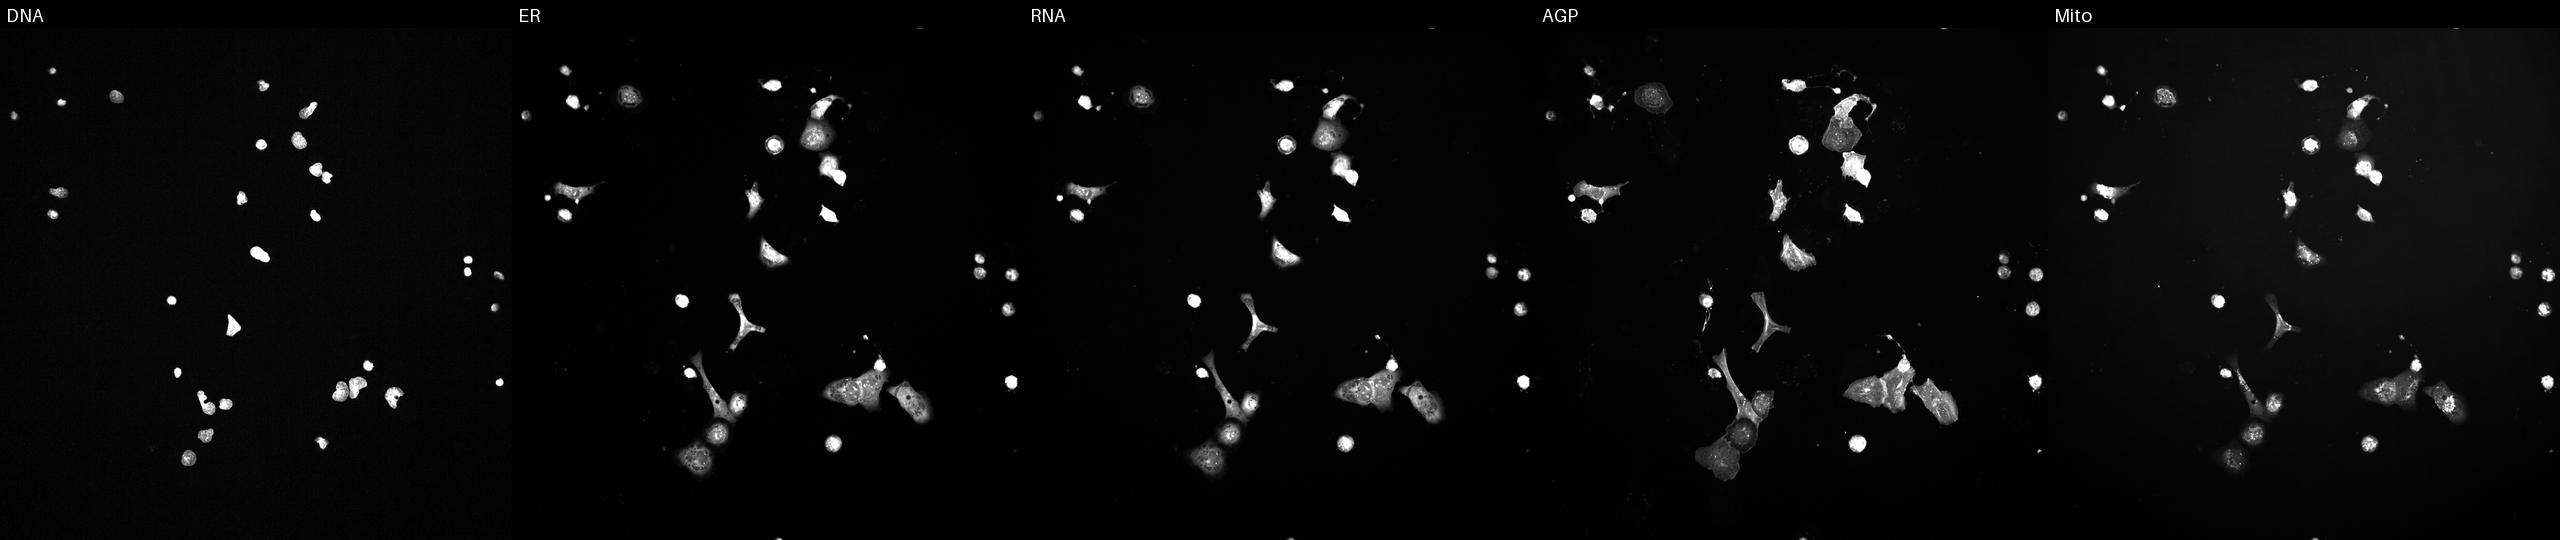
High-content fluorescence microscopy (Cell Painting). Cell line: U2OS. Perturbation: treated with a small-molecule compound (InChIKey NQQBNZBOOHHVQP-UHFFFAOYSA-N) (JUMP id JCP2022_060734). Panels show, left to right, Hoechst 33342, concanavalin A, SYTO 14, phalloidin and WGA, MitoTracker. Source 2, plate 1053597936, well F16.